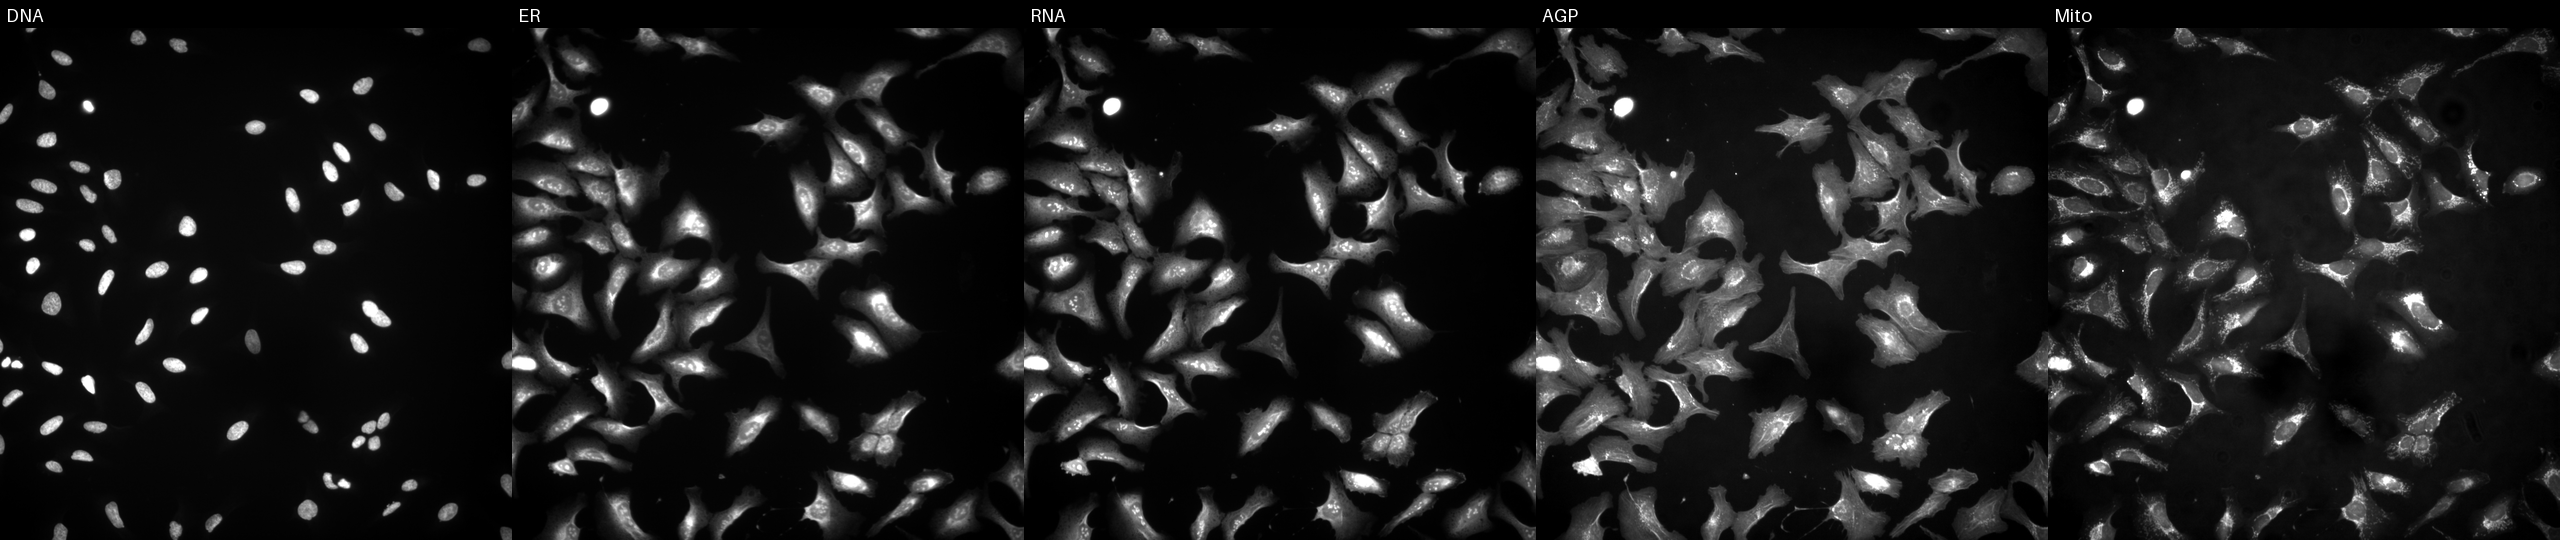
Five-channel Cell Painting image of U2OS cells overexpressing TMTC1 via ORF transduction. From left to right: DNA, ER, RNA, AGP, and Mito.